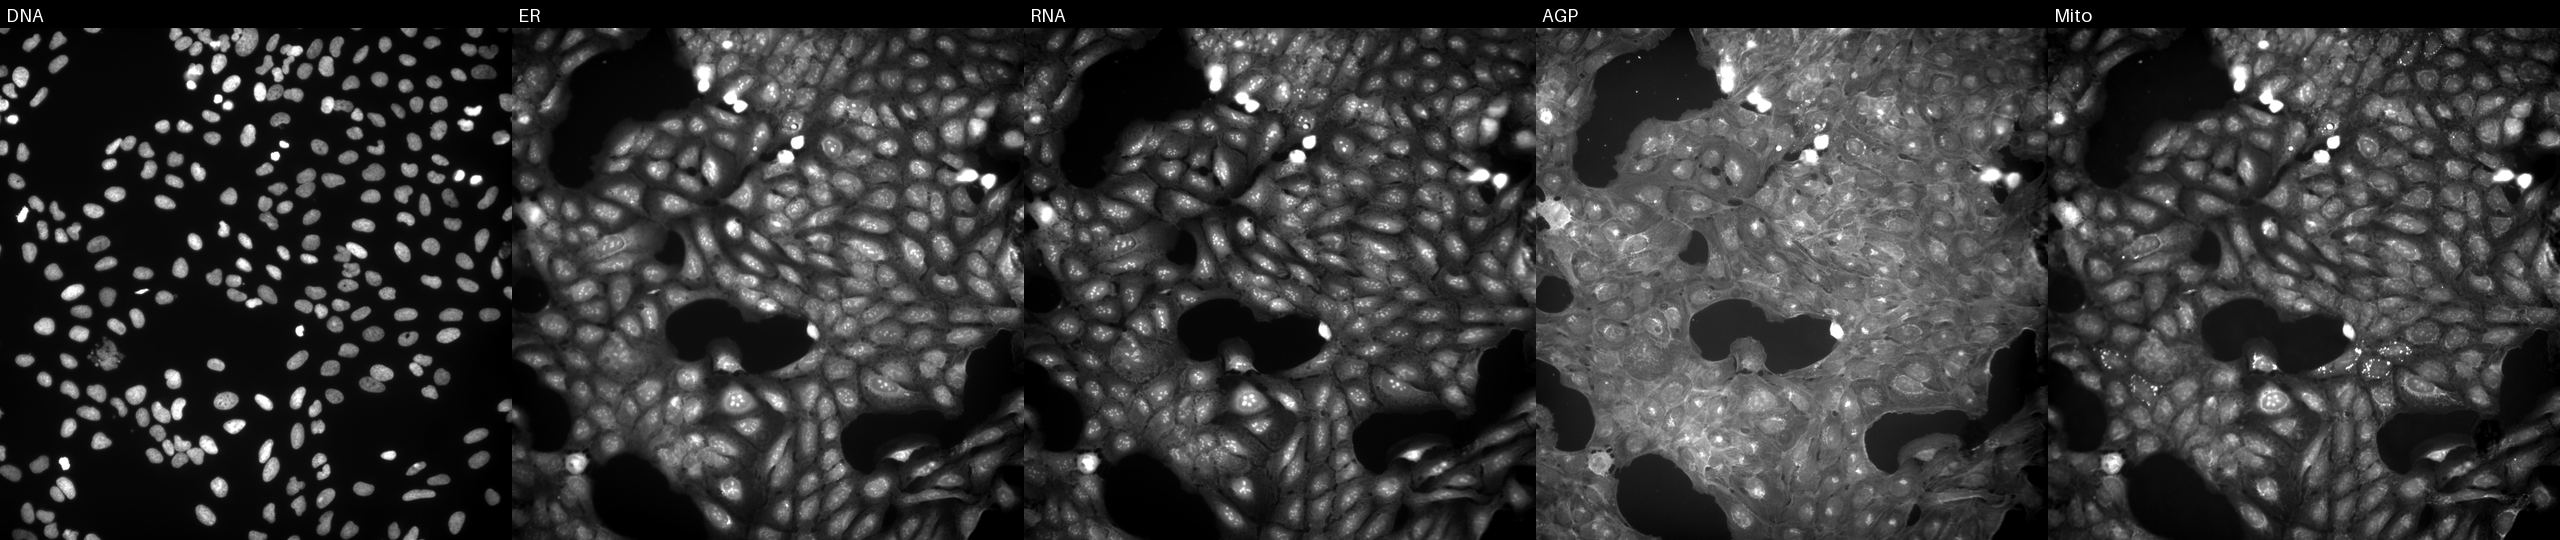
U2OS cells, Cell Painting assay, treated with a small-molecule compound (InChIKey TXBXNQGXQQXCBZ-UHFFFAOYSA-N) [SMILES: Cn1ncc([N+](=O)[O-])c1C(=O)Nc1cccc2ccccc12] (JUMP id JCP2022_087285). From left to right: DNA, ER, RNA, AGP, and Mito. Each panel is percentile-stretched 16-bit fluorescence.